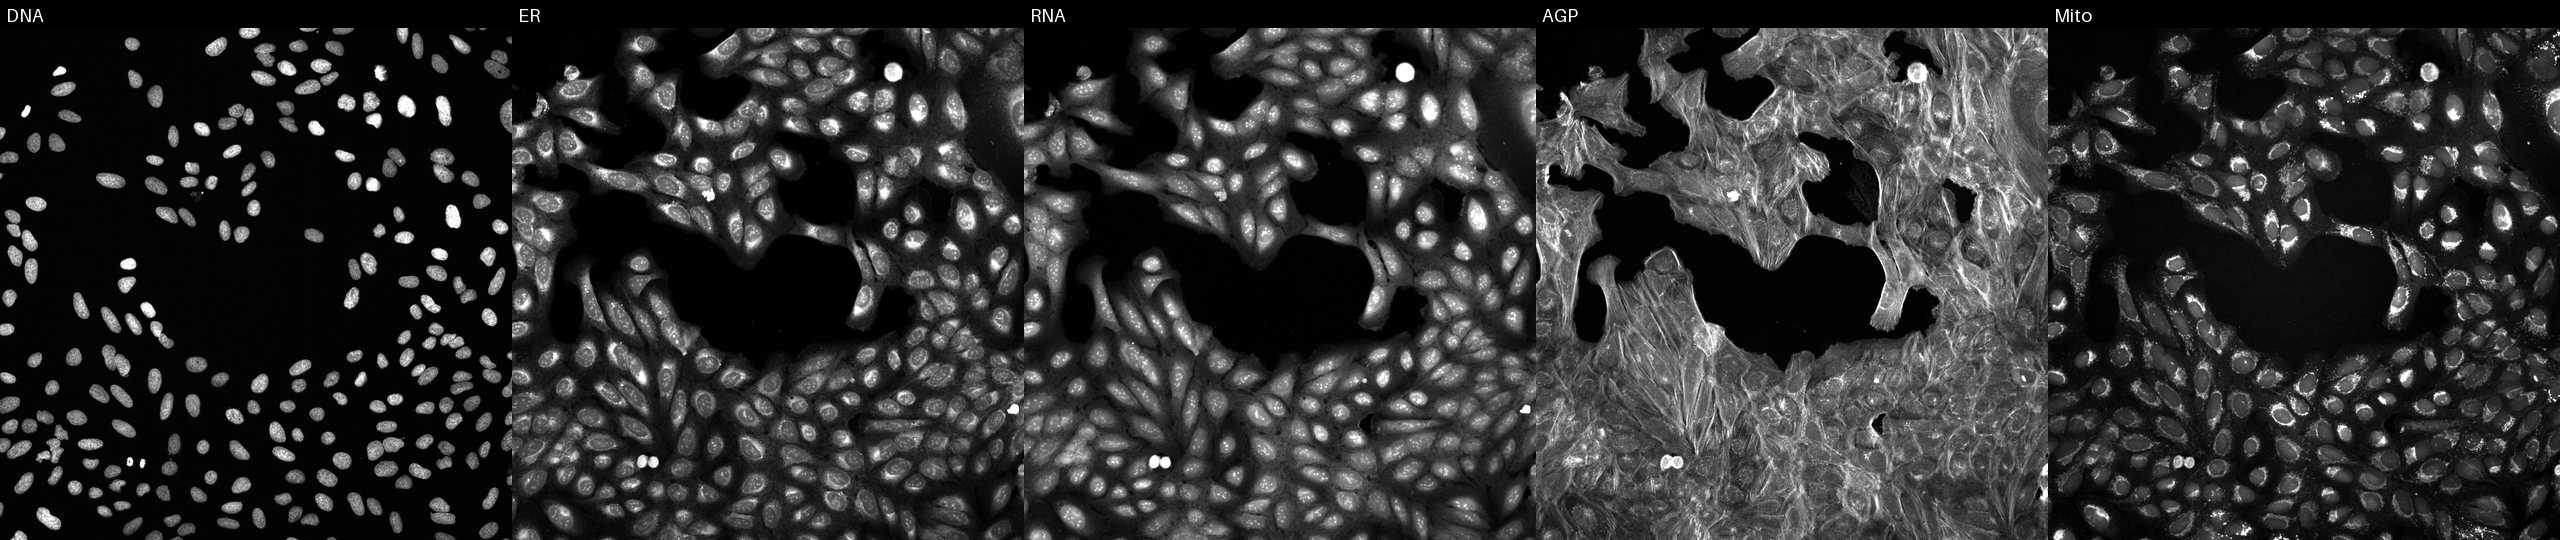
Five-channel Cell Painting image of U2OS cells exposed to a small-molecule compound (InChIKey HEGFCSISQACIEY-UHFFFAOYSA-N). Panels show, left to right, DNA (nuclei); ER (endoplasmic reticulum); RNA (nucleoli and cytoplasmic RNA); AGP (actin cytoskeleton, Golgi, and plasma membrane); Mito (mitochondria).